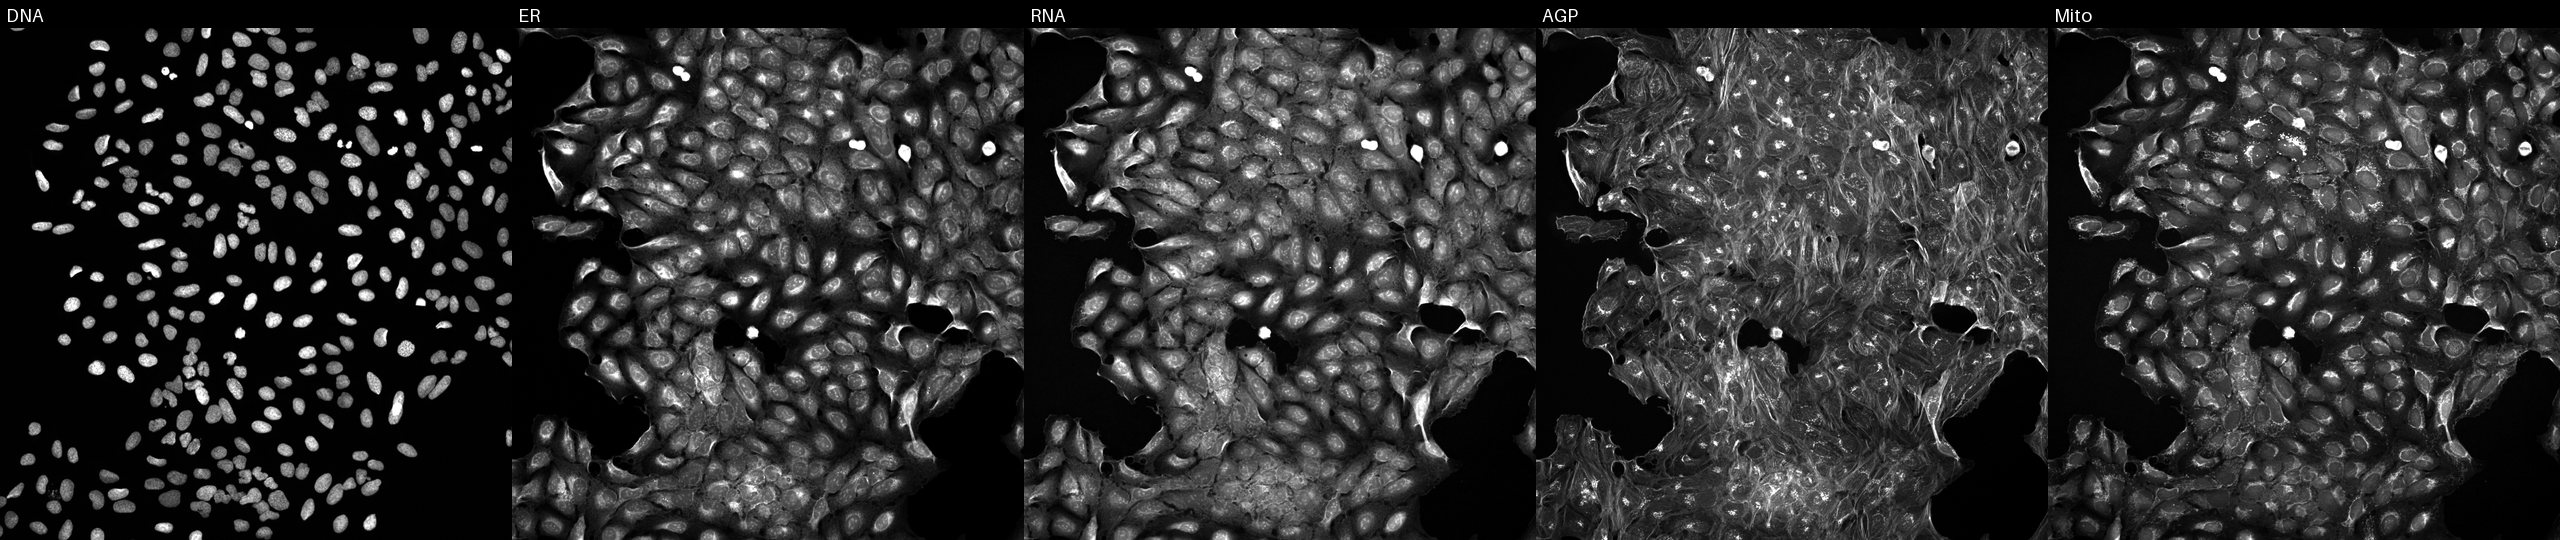
Channels (left→right): Hoechst 33342, concanavalin A, SYTO 14, phalloidin and WGA, MitoTracker. U2OS osteosarcoma cells treated with DMSO vehicle only (negative control). Cell Painting assay, JUMP-CP dataset. Source 5, plate ACPJUM012, well I09.